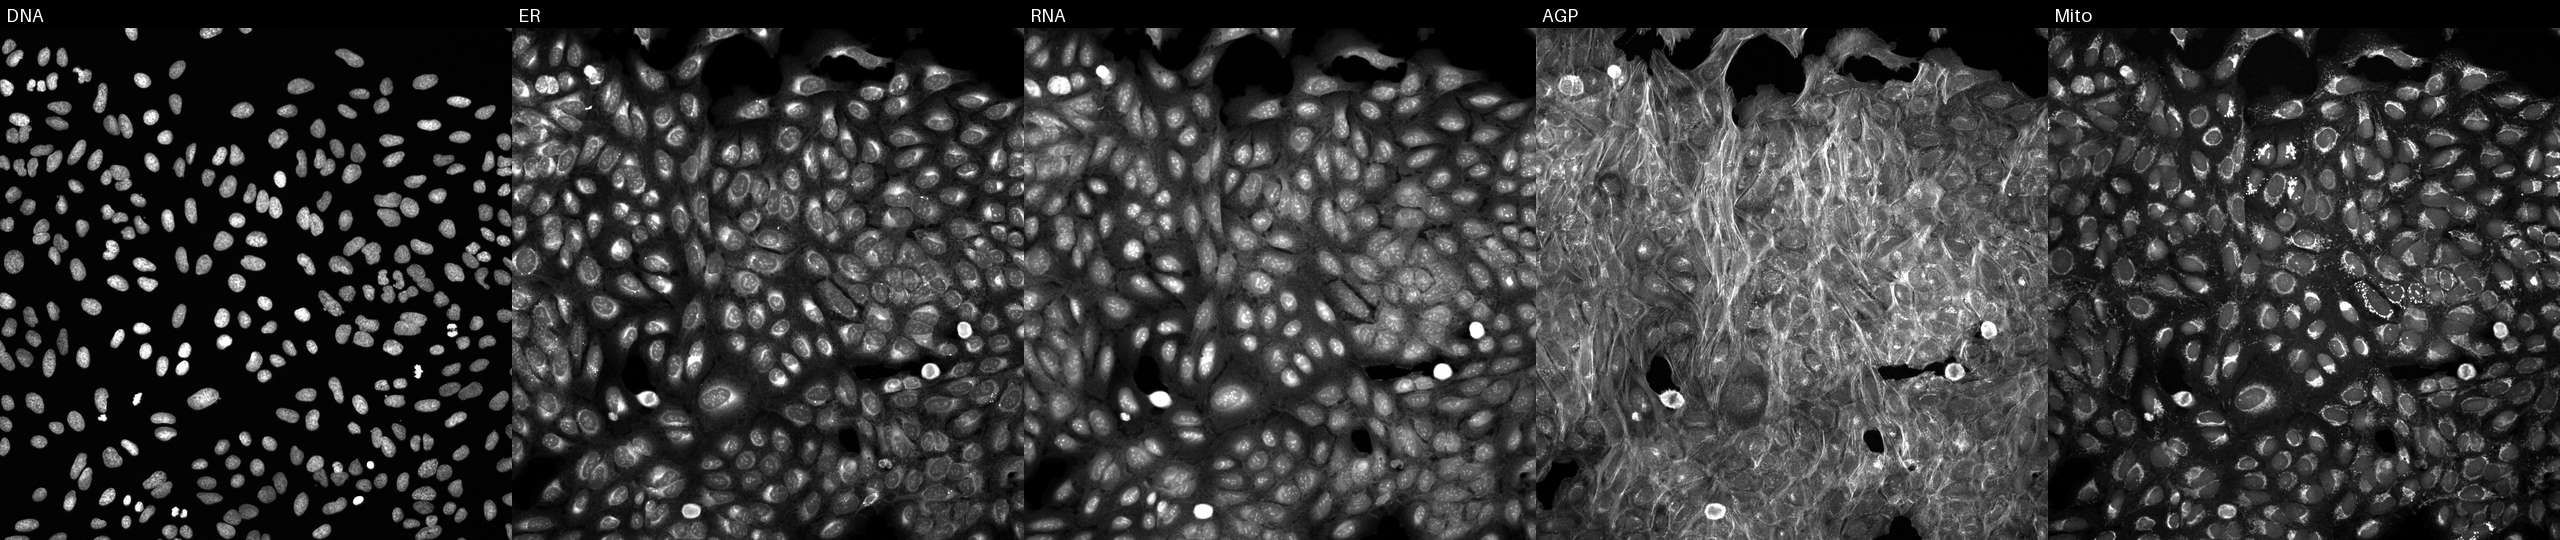
This image strip shows the five Cell Painting channels for a single field of U2OS cells perturbed with a small-molecule compound [SMILES: Cc1nc2n(c(=O)c1CCN1CCC(c3noc4cc(F)ccc34)CC1)CCCC2O]. Channels (left→right): DNA (nuclei); ER (endoplasmic reticulum); RNA (nucleoli and cytoplasmic RNA); AGP (actin cytoskeleton, Golgi, and plasma membrane); Mito (mitochondria). Source 6, plate 110000294901, well F04.